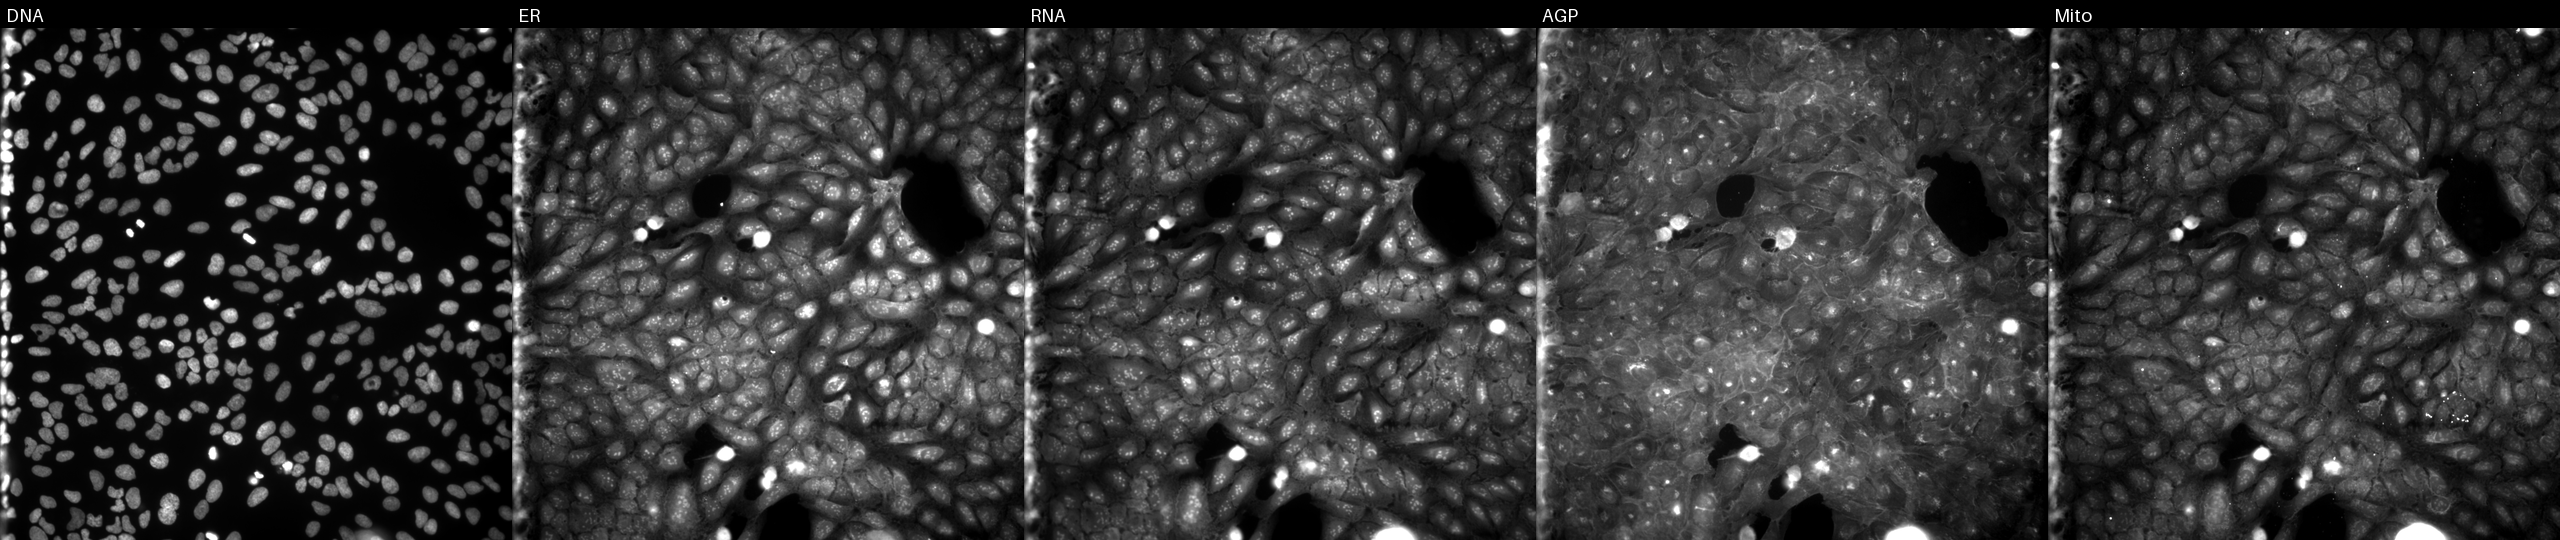
JUMP Cell Painting — COMPOUND plate. U2OS cells exposed to a small-molecule compound (InChIKey QAQBAPIQYPTZTH-UHFFFAOYSA-N) [SMILES: C=CCN1C(=O)C(O)(CC(=O)c2ccccc2)c2ccccc21] (JUMP id JCP2022_072196). Panels show, left to right, Hoechst 33342, concanavalin A, SYTO 14, phalloidin and WGA, MitoTracker. Source 9, plate GR00003382, well K16.